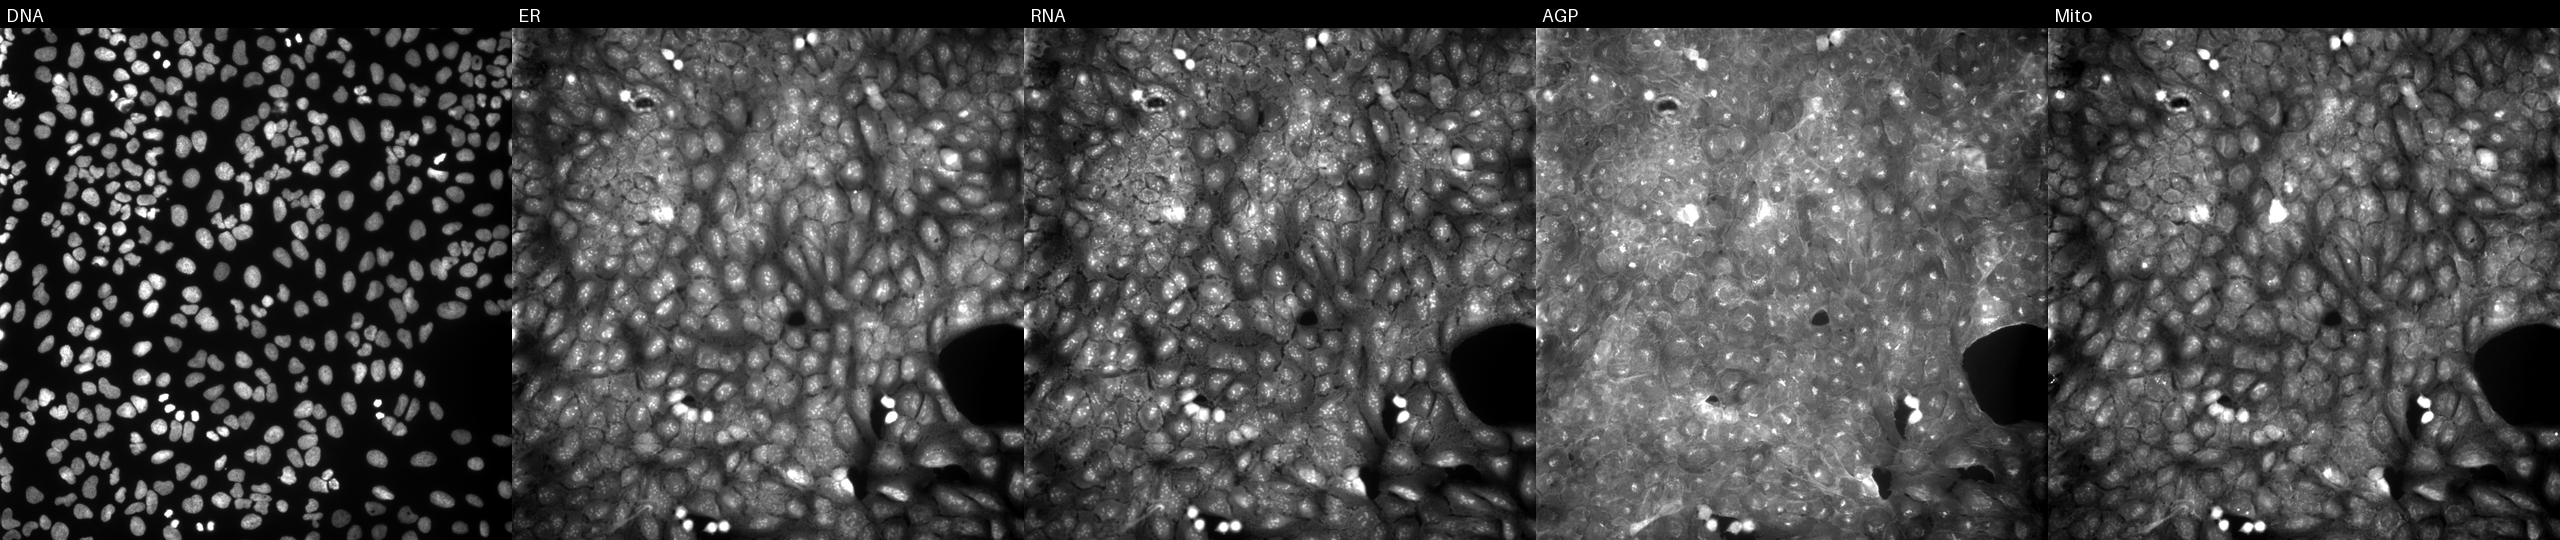
This image strip shows the five Cell Painting channels for a single field of U2OS cells perturbed with a small-molecule compound (InChIKey LHWRJMCFAVKUSE-UHFFFAOYSA-N). Panels show, left to right, DNA, ER, RNA, AGP, and Mito. Source 9, plate GR00003381, well N18.